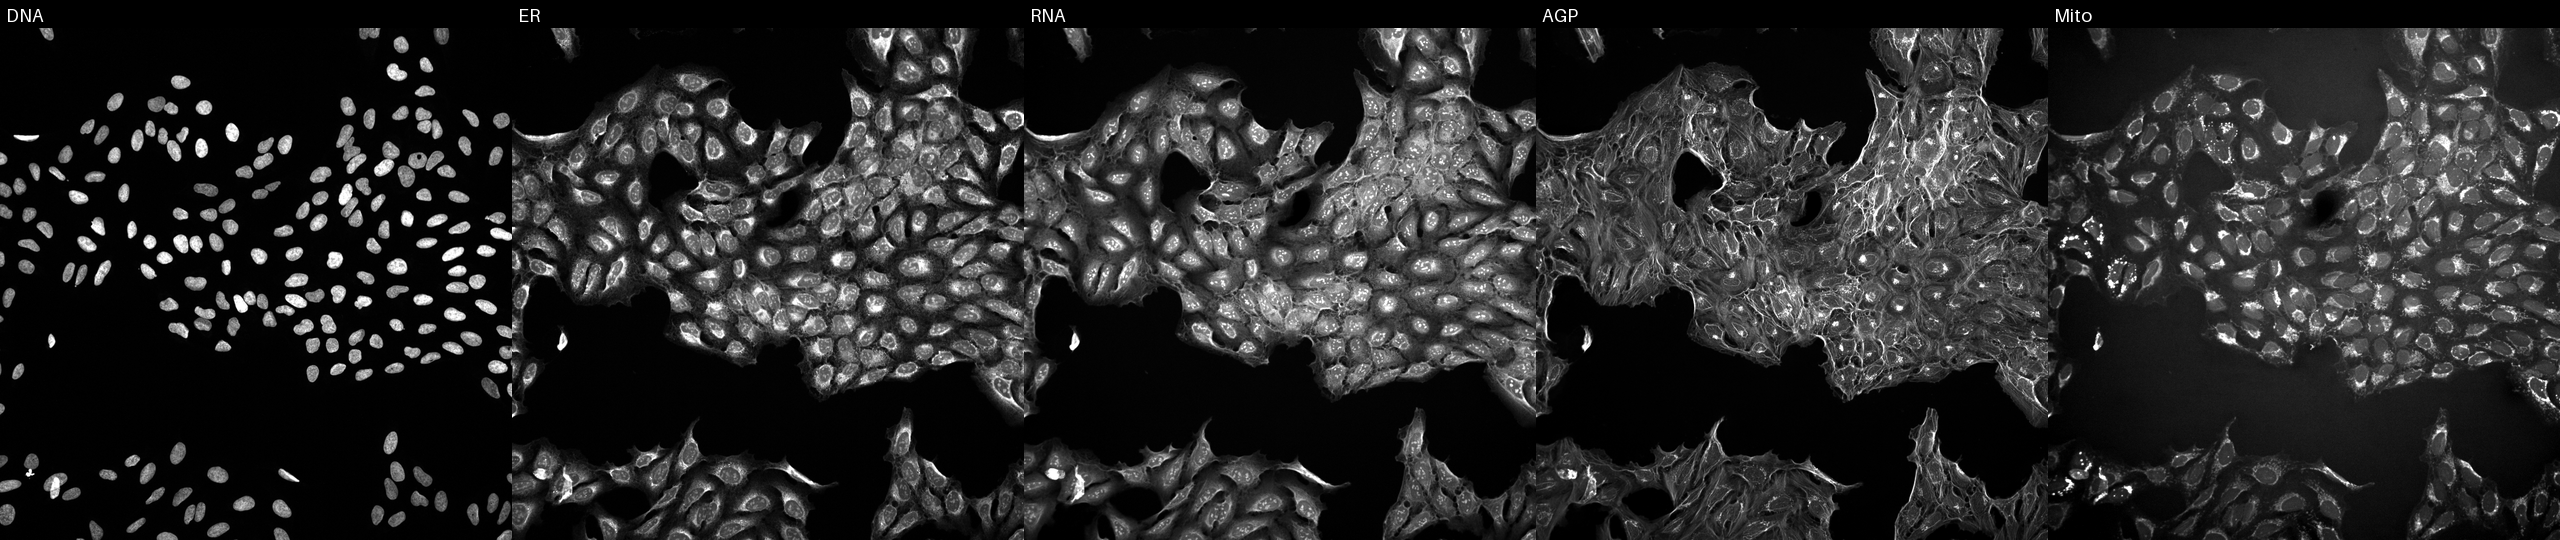
High-content fluorescence microscopy (Cell Painting). Cell line: U2OS. Perturbation: perturbed with a small-molecule compound. From left to right: DNA (nuclei); ER (endoplasmic reticulum); RNA (nucleoli and cytoplasmic RNA); AGP (actin cytoskeleton, Golgi, and plasma membrane); Mito (mitochondria).